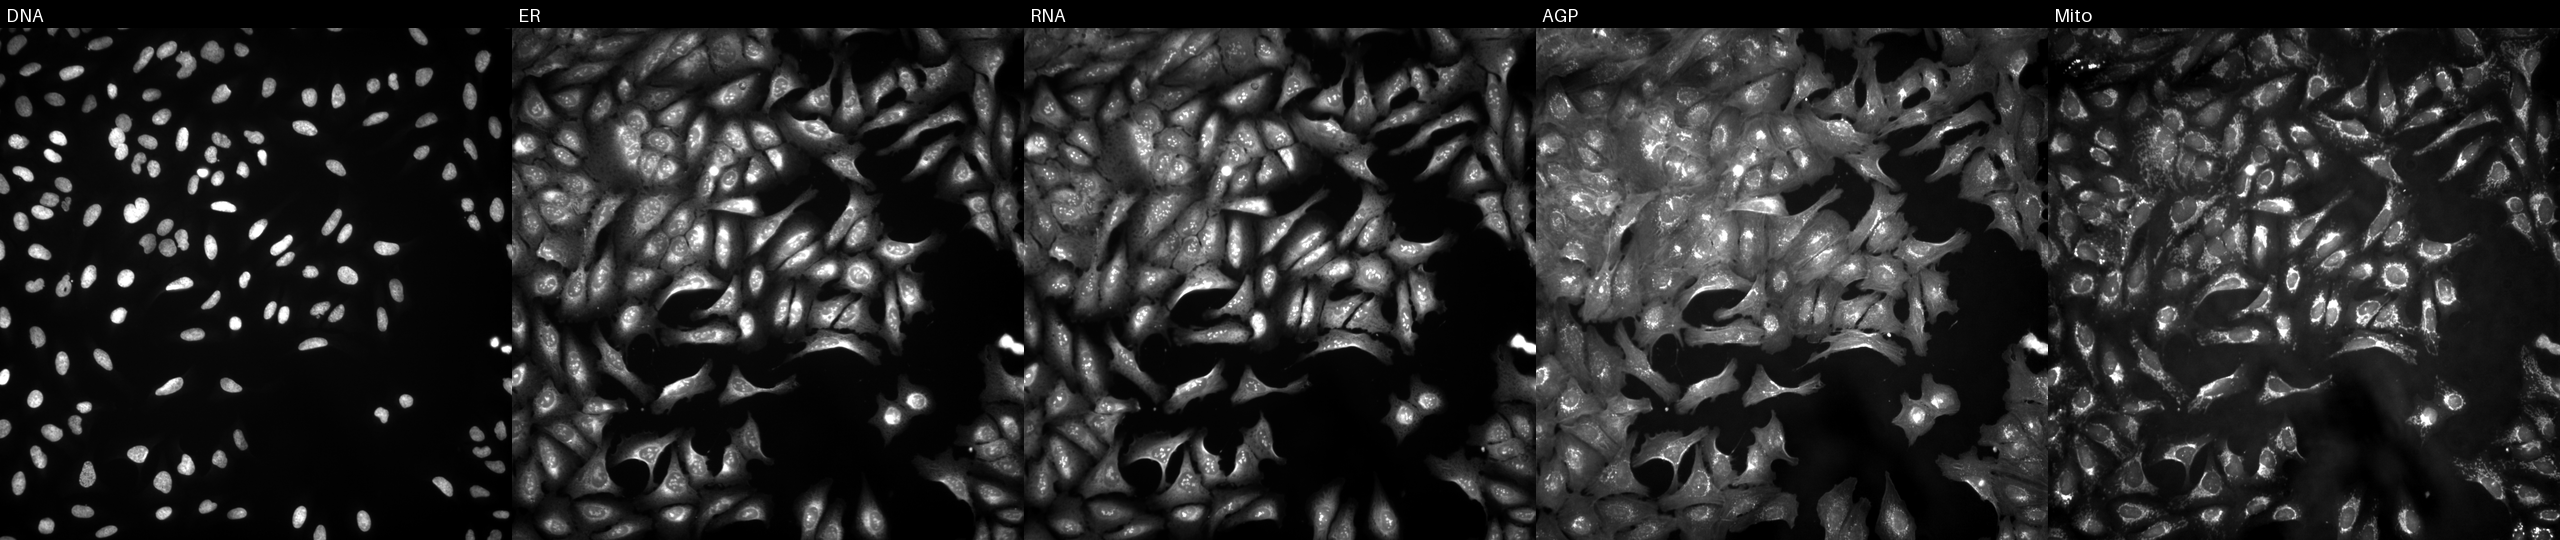
From left to right: Hoechst 33342, concanavalin A, SYTO 14, phalloidin and WGA, MitoTracker. U2OS osteosarcoma cells transduced with an ORF construct for BAG6 (JUMP id JCP2022_901716). Cell Painting assay, JUMP-CP dataset.